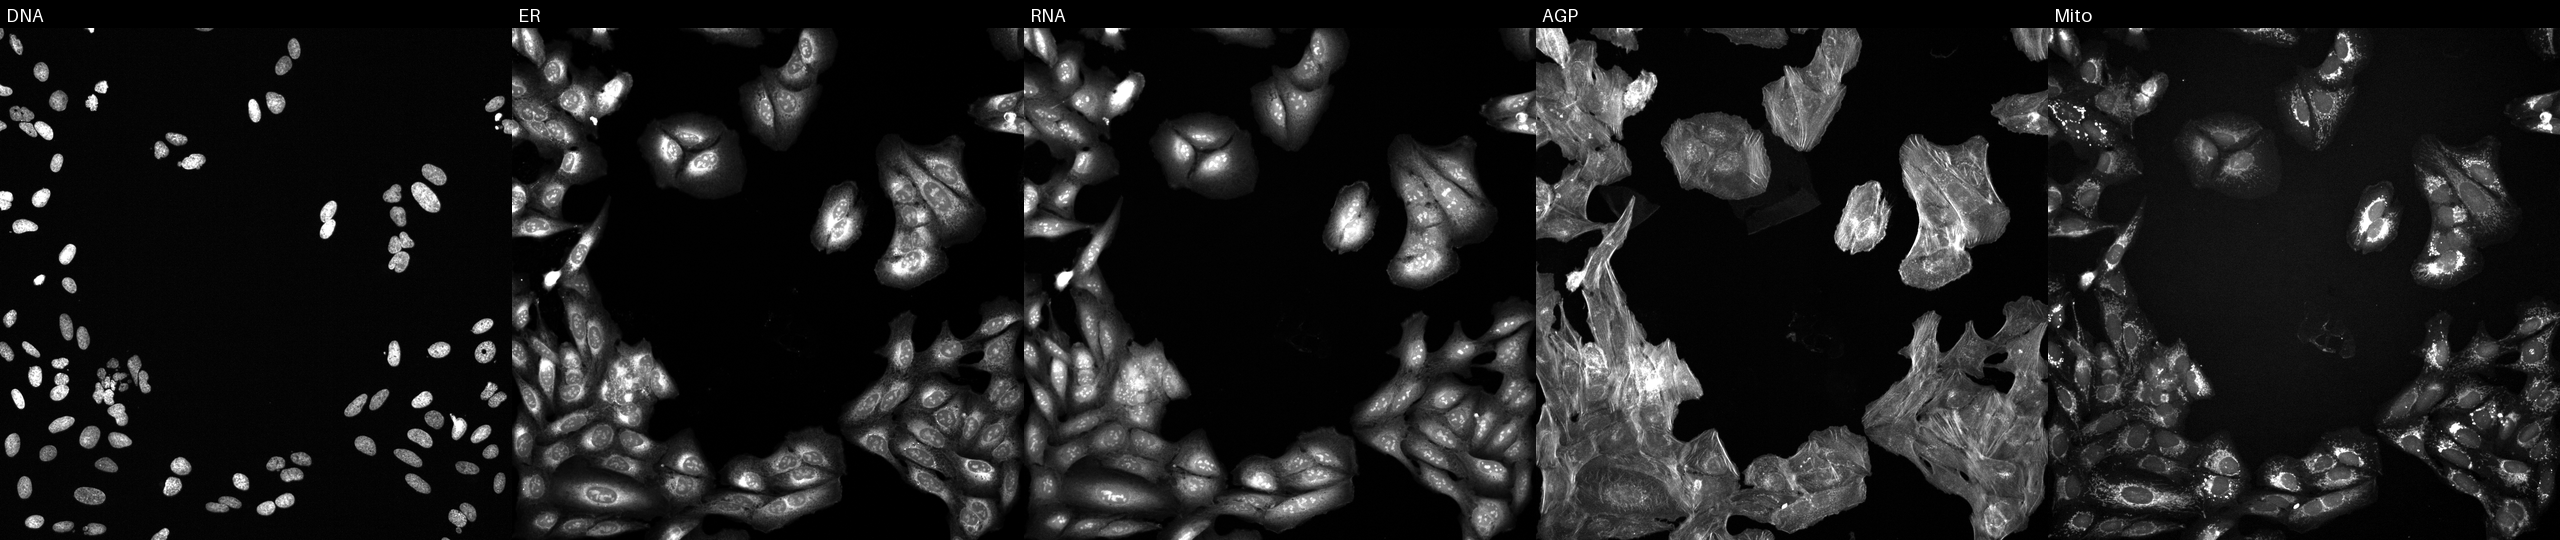
U2OS cells, Cell Painting assay, treated with a small-molecule compound. Panels show, left to right, DNA (nuclei); ER (endoplasmic reticulum); RNA (nucleoli and cytoplasmic RNA); AGP (actin cytoskeleton, Golgi, and plasma membrane); Mito (mitochondria). Each panel is percentile-stretched 16-bit fluorescence.